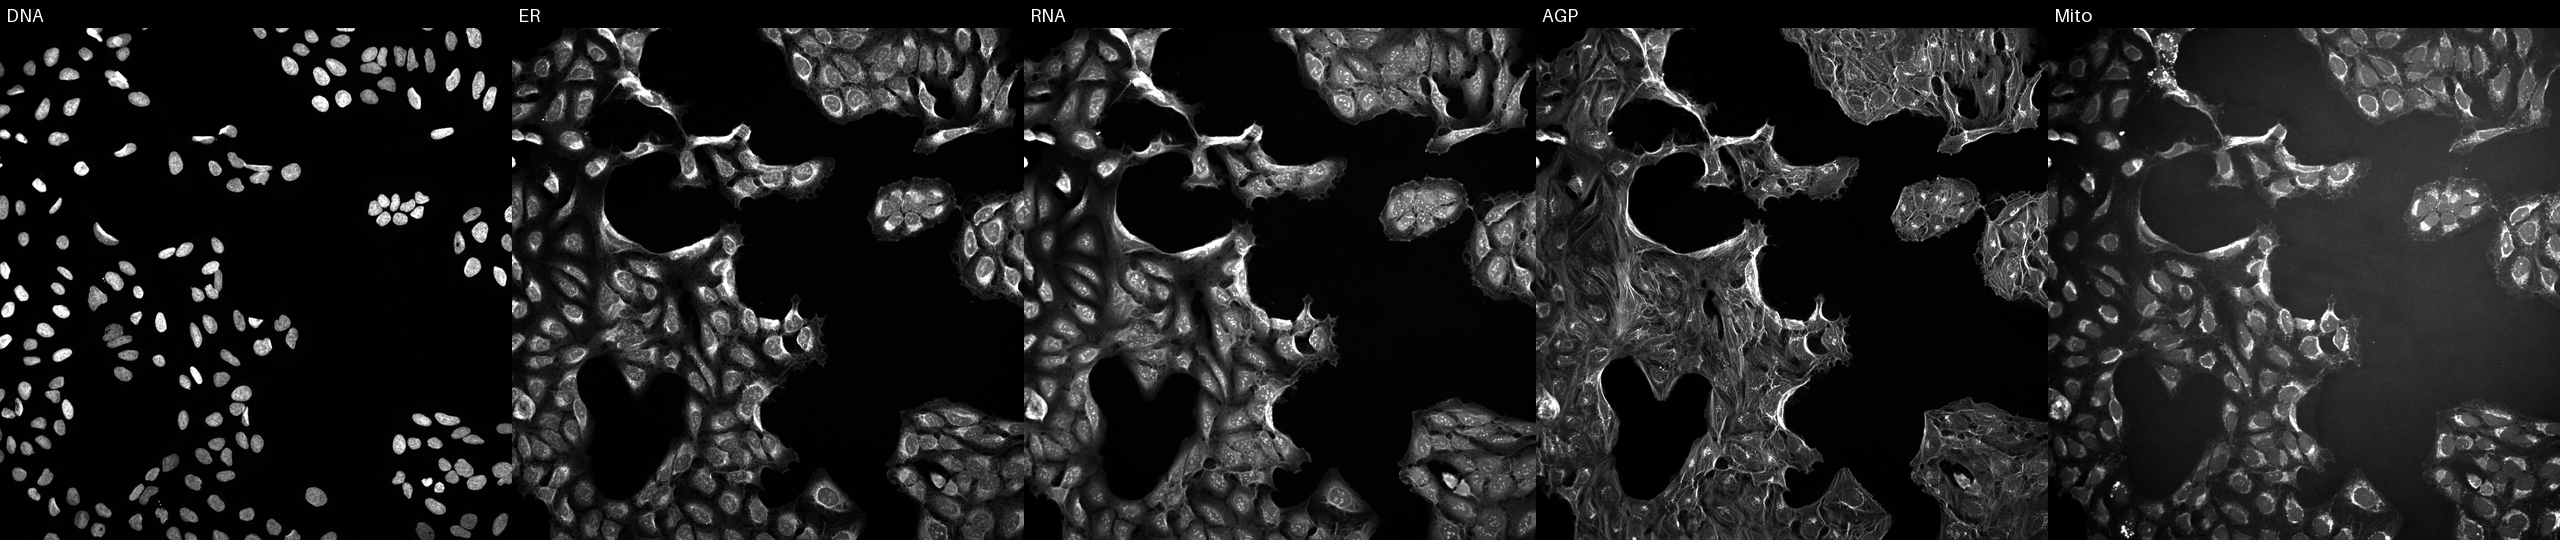
The five panels, left to right, show DNA (nuclei); ER (endoplasmic reticulum); RNA (nucleoli and cytoplasmic RNA); AGP (actin cytoskeleton, Golgi, and plasma membrane); Mito (mitochondria). U2OS osteosarcoma cells exposed to a small-molecule compound (JUMP id JCP2022_057123). Cell Painting assay, JUMP-CP dataset.